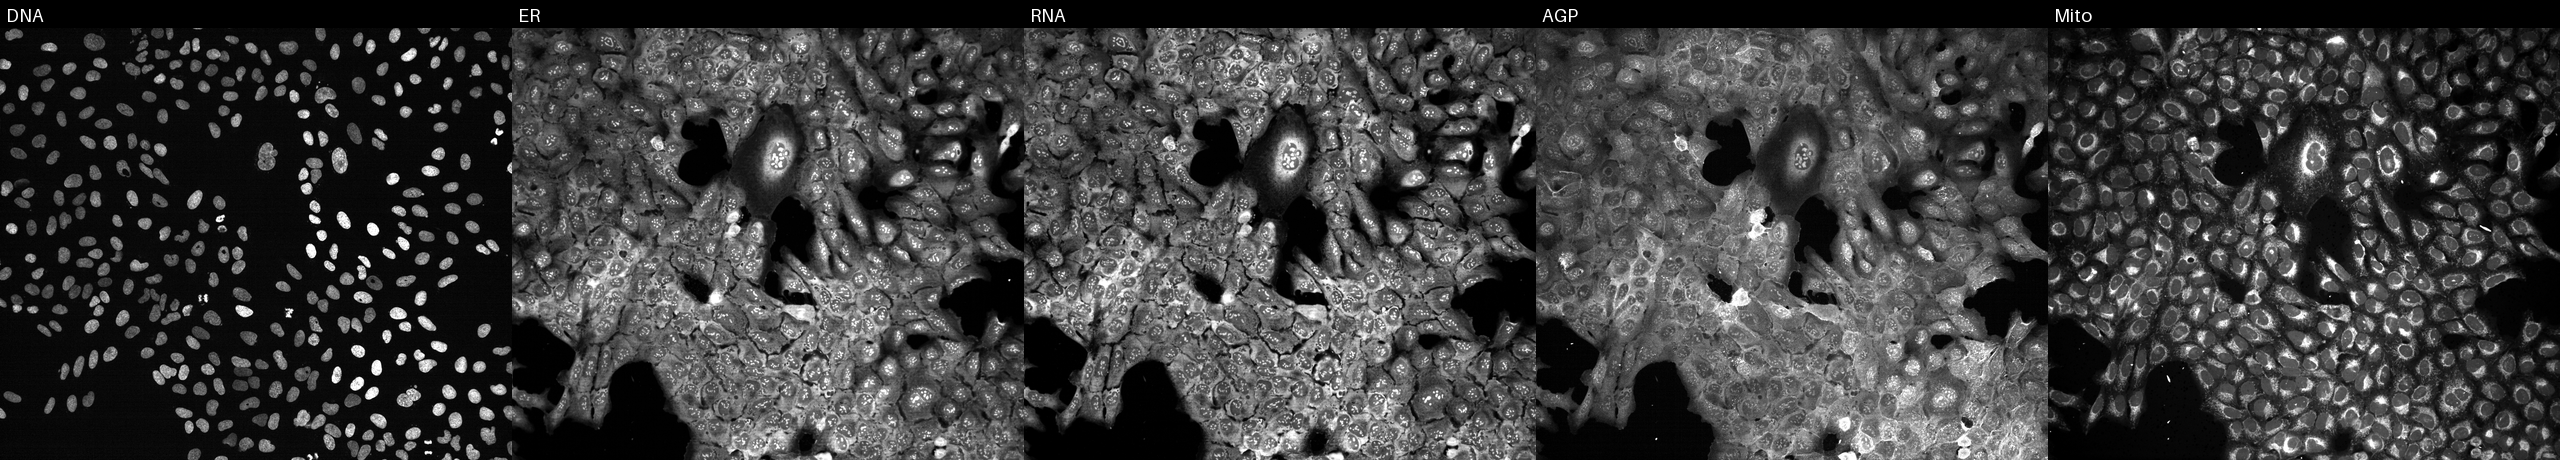
U2OS cells, Cell Painting assay, following CRISPR knockout of FGF23 (JUMP id JCP2022_802388). The five panels, left to right, show DNA, ER, RNA, AGP, and Mito. Each panel is percentile-stretched 16-bit fluorescence.